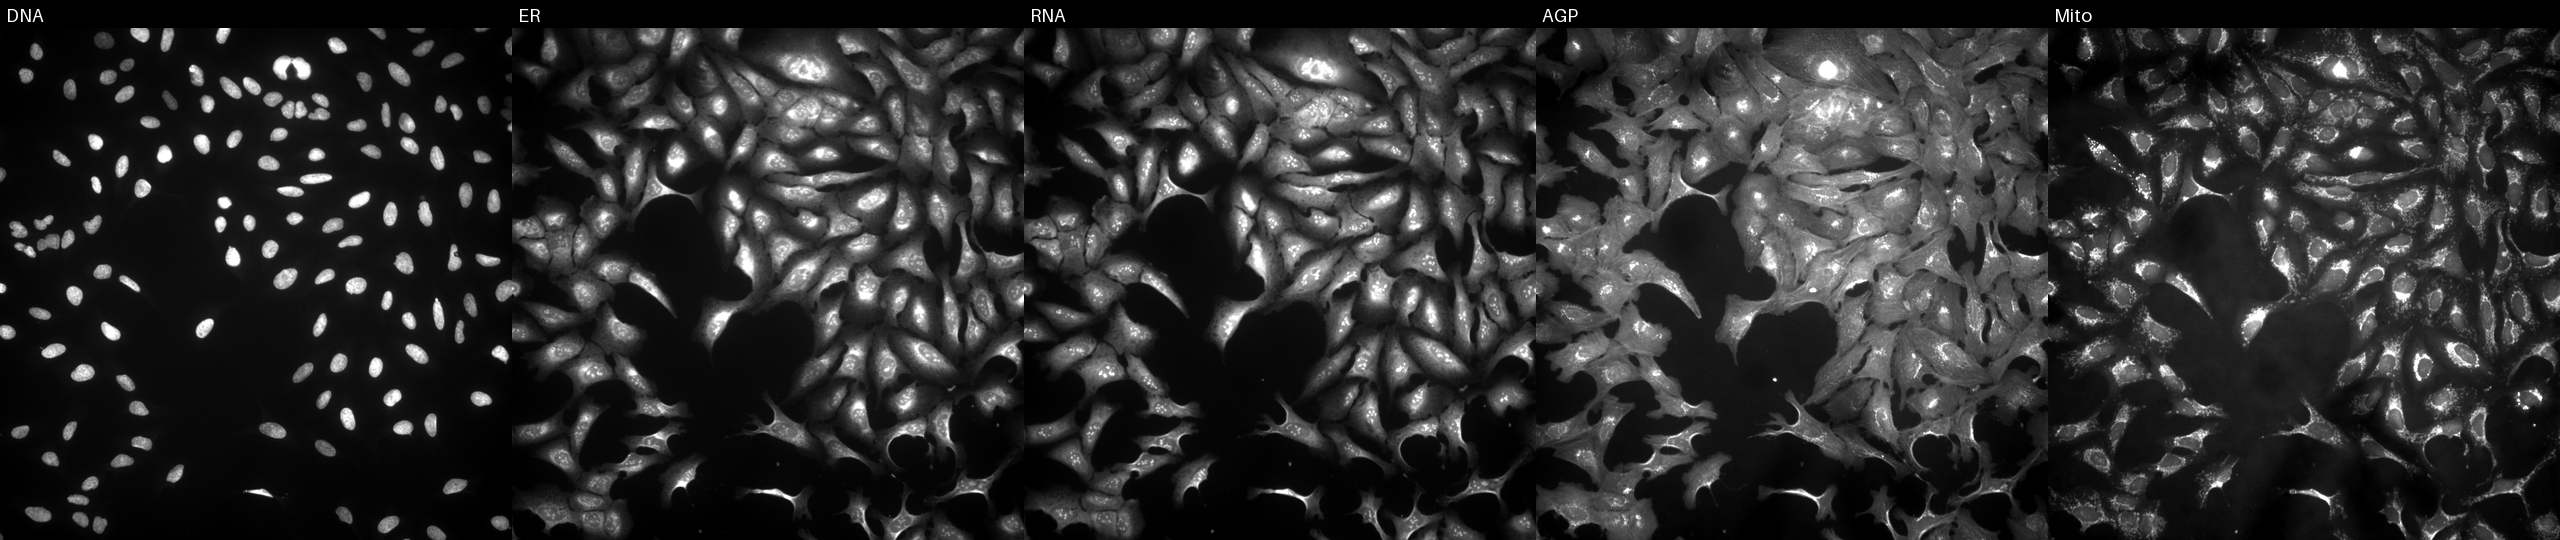
This image strip shows the five Cell Painting channels for a single field of U2OS cells transduced with an ORF construct for QTRT2. From left to right: Hoechst 33342, concanavalin A, SYTO 14, phalloidin and WGA, MitoTracker.